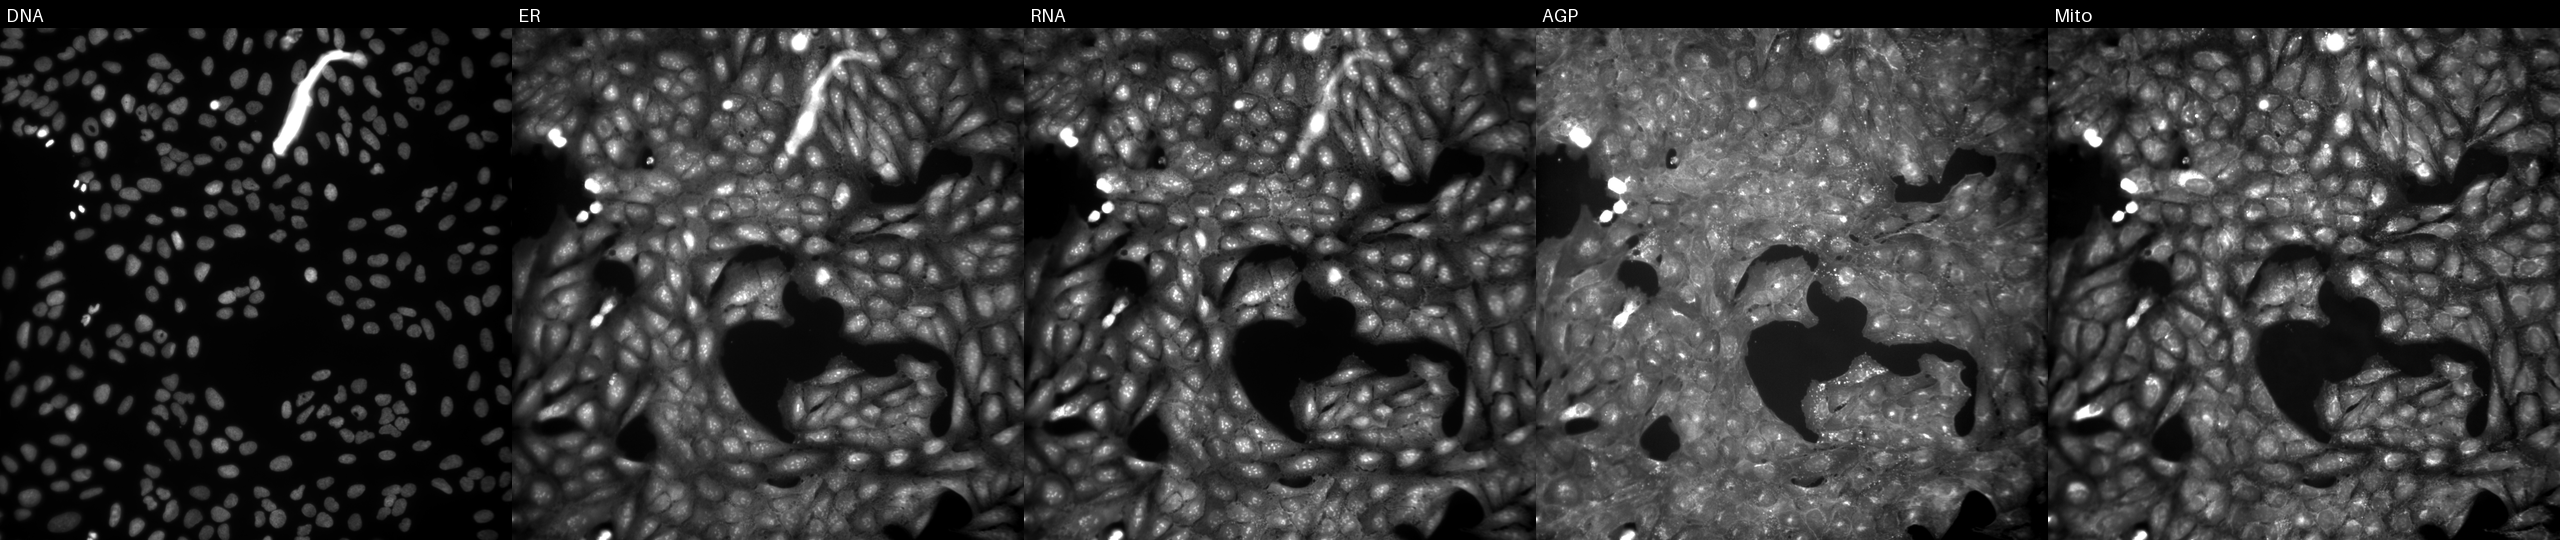
The five panels, left to right, show Hoechst 33342, concanavalin A, SYTO 14, phalloidin and WGA, MitoTracker. U2OS osteosarcoma cells perturbed with a small-molecule compound (InChIKey DFYJEMWNWBXNDV-UHFFFAOYSA-N) (JUMP id JCP2022_015667). Cell Painting assay, JUMP-CP dataset. Source 9, plate GR00003381, well C46.